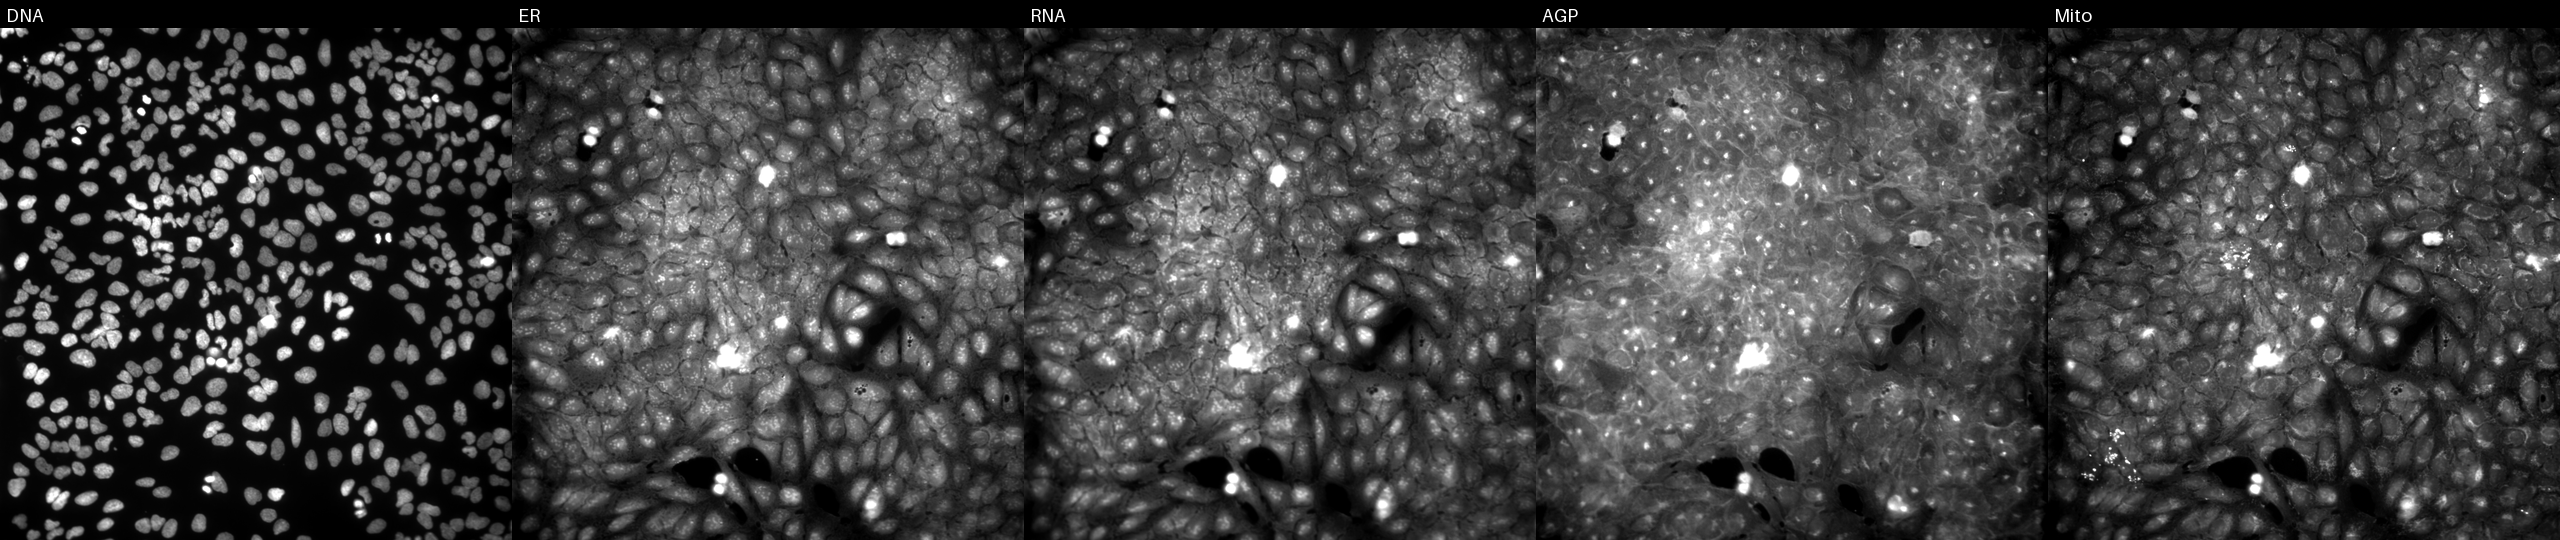
U2OS cells, Cell Painting assay, treated with a small-molecule compound (InChIKey ZUBHQTQLWFLJIY-UHFFFAOYSA-N) (JUMP id JCP2022_115671). The five panels, left to right, show Hoechst 33342, concanavalin A, SYTO 14, phalloidin and WGA, MitoTracker. Each panel is percentile-stretched 16-bit fluorescence. Source 9, plate GR00003381, well T20.